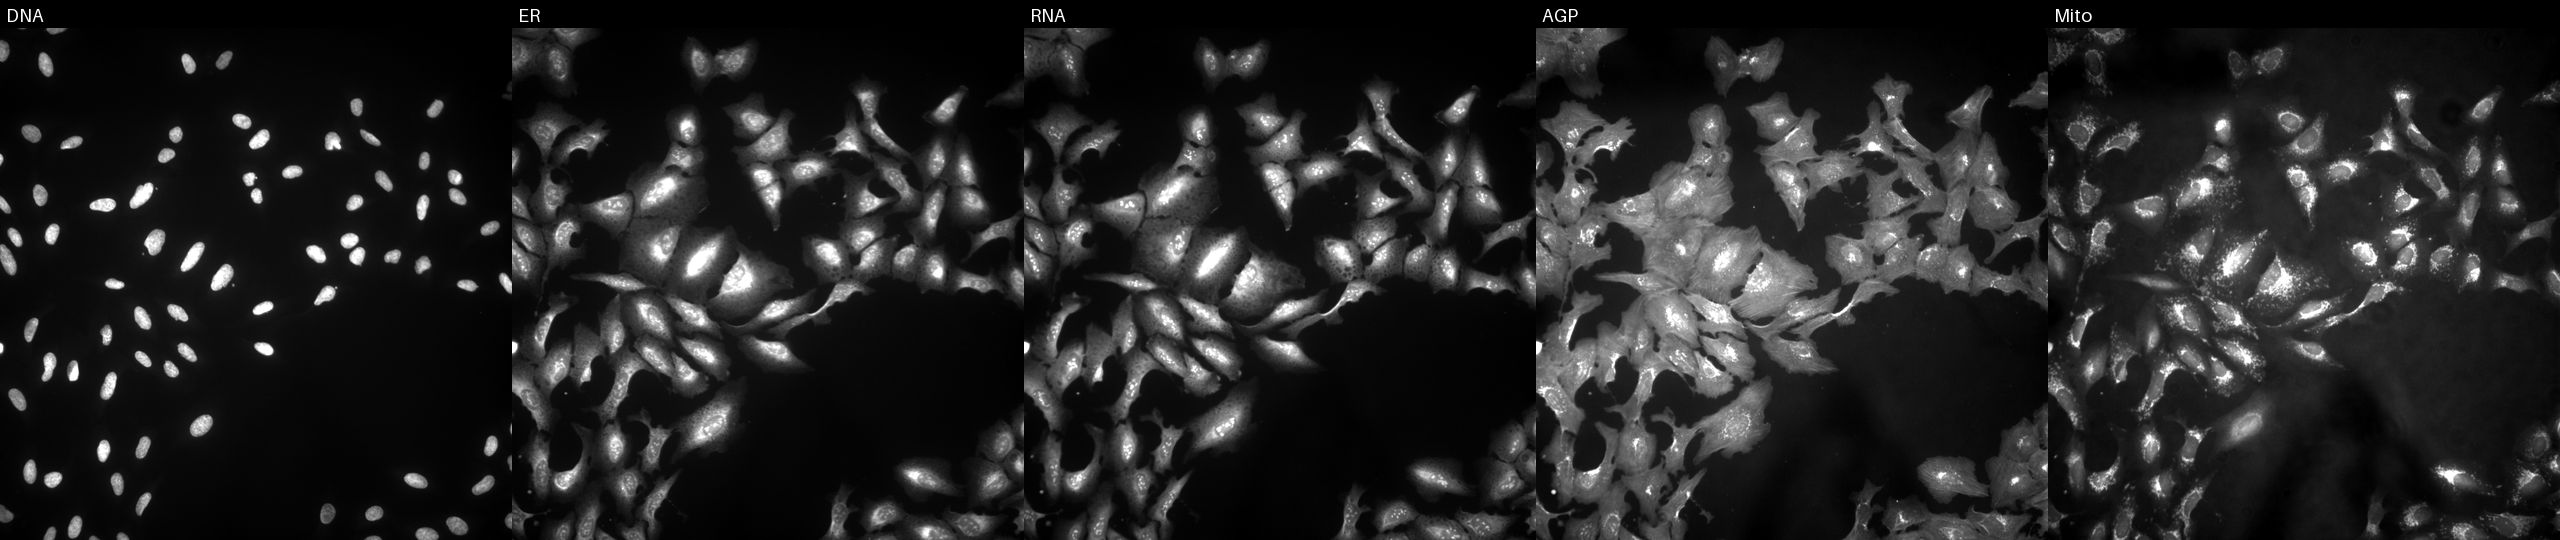
U2OS cells, Cell Painting assay, transduced with an ORF construct for TMEM143. The five panels, left to right, show DNA (nuclei); ER (endoplasmic reticulum); RNA (nucleoli and cytoplasmic RNA); AGP (actin cytoskeleton, Golgi, and plasma membrane); Mito (mitochondria). Each panel is percentile-stretched 16-bit fluorescence. Source 4, plate BR00123506, well E19.